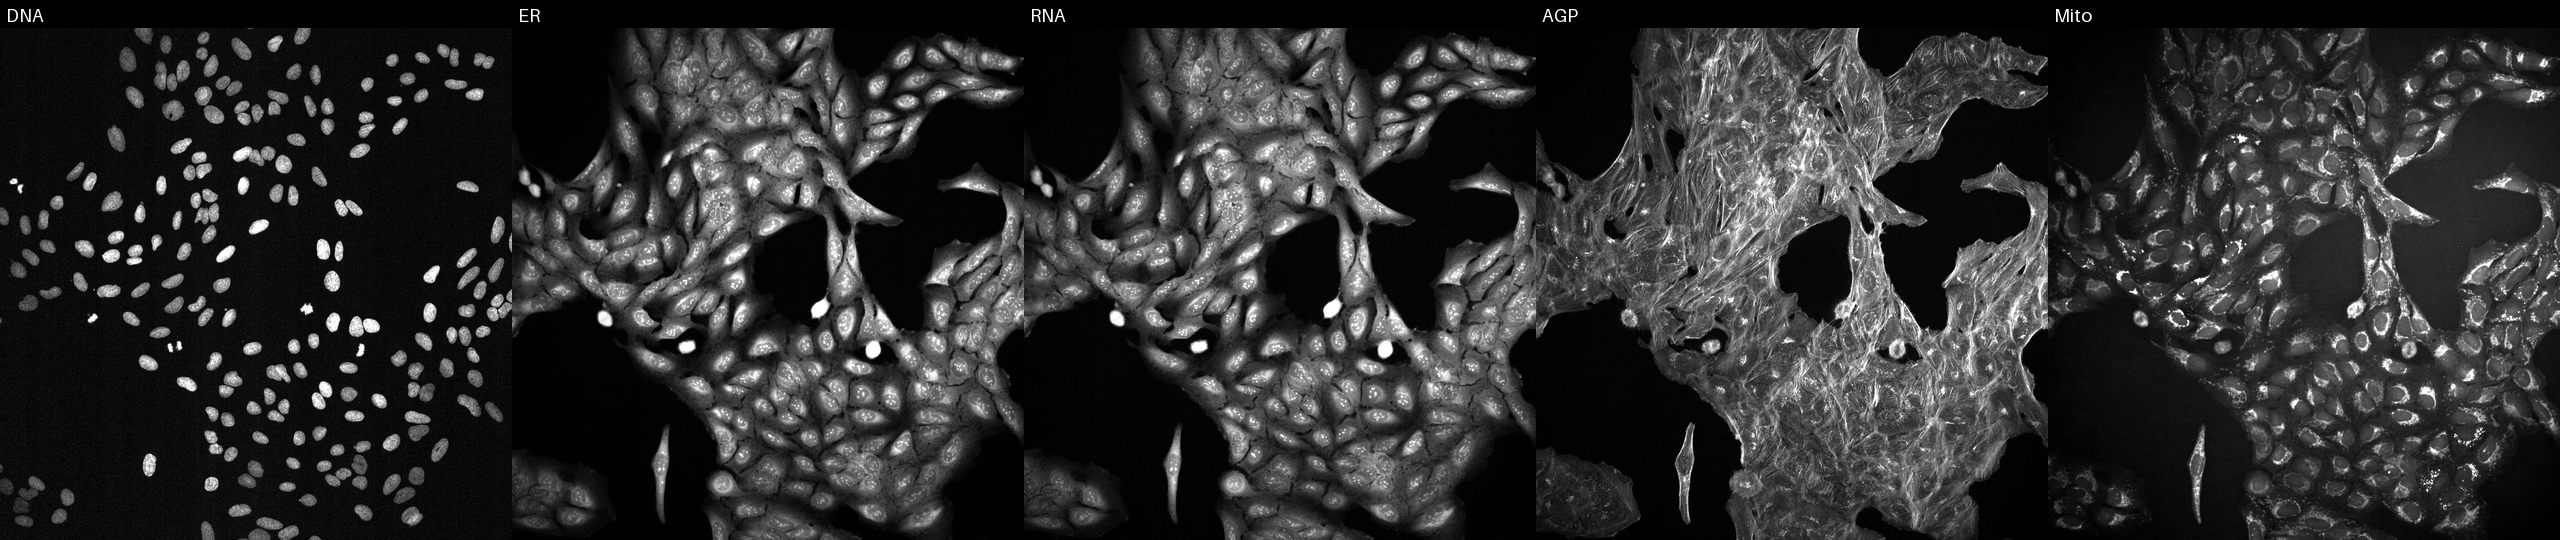
JUMP Cell Painting — TARGET2 plate. U2OS cells treated with a small-molecule compound (InChIKey OJLOPKGSLYJEMD-UHFFFAOYSA-N). The five panels, left to right, show DNA, ER, RNA, AGP, and Mito.